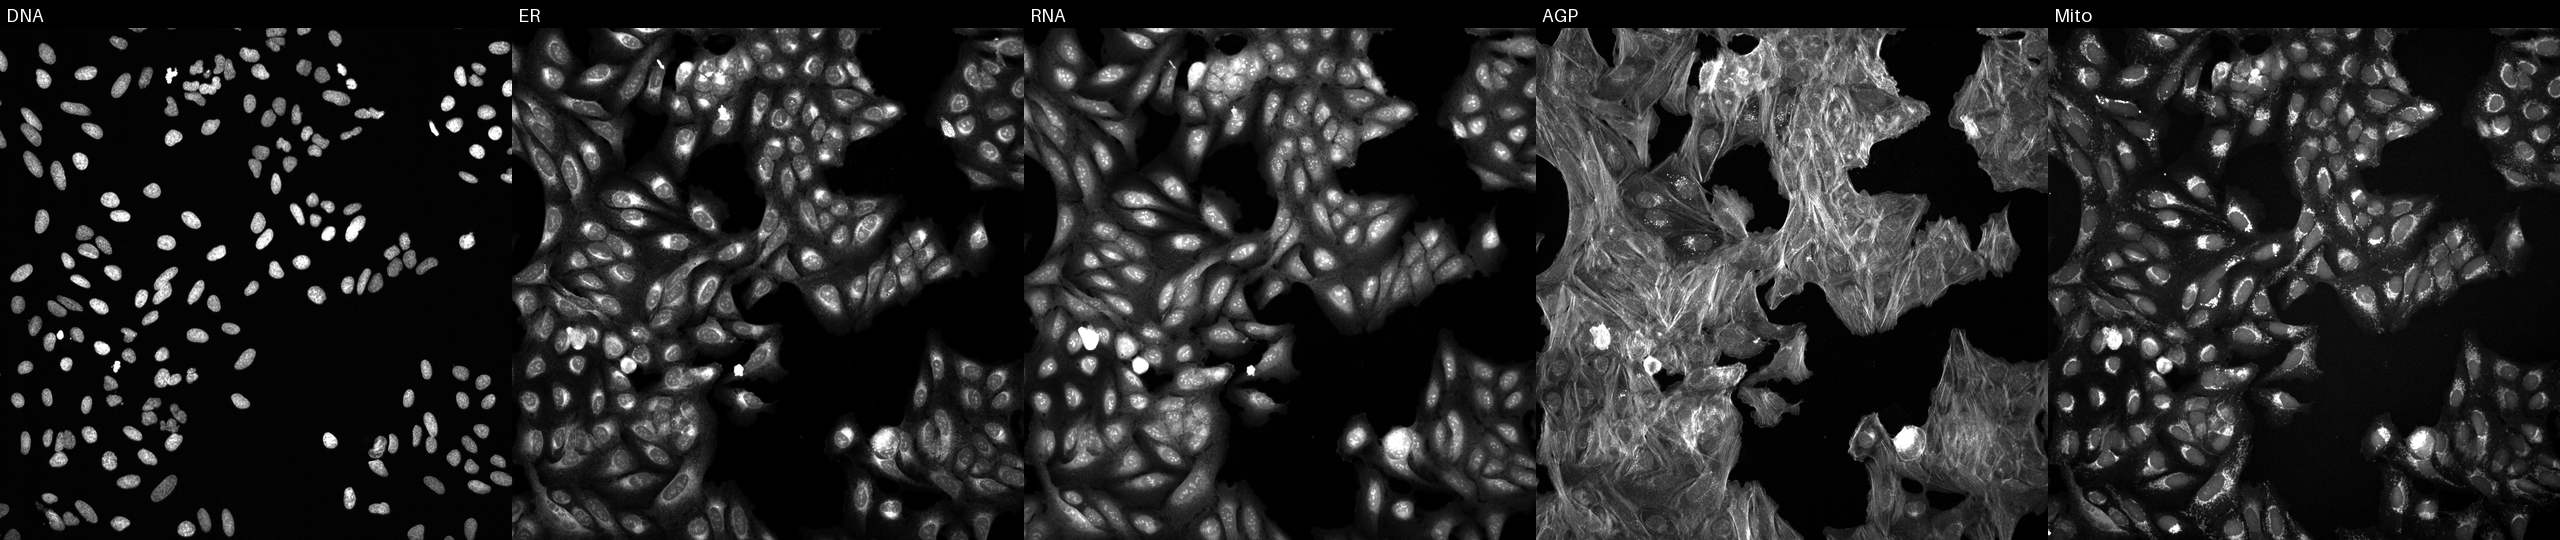
U2OS cells, Cell Painting assay, exposed to a small-molecule compound. Panels show, left to right, Hoechst 33342, concanavalin A, SYTO 14, phalloidin and WGA, MitoTracker. Each panel is percentile-stretched 16-bit fluorescence.